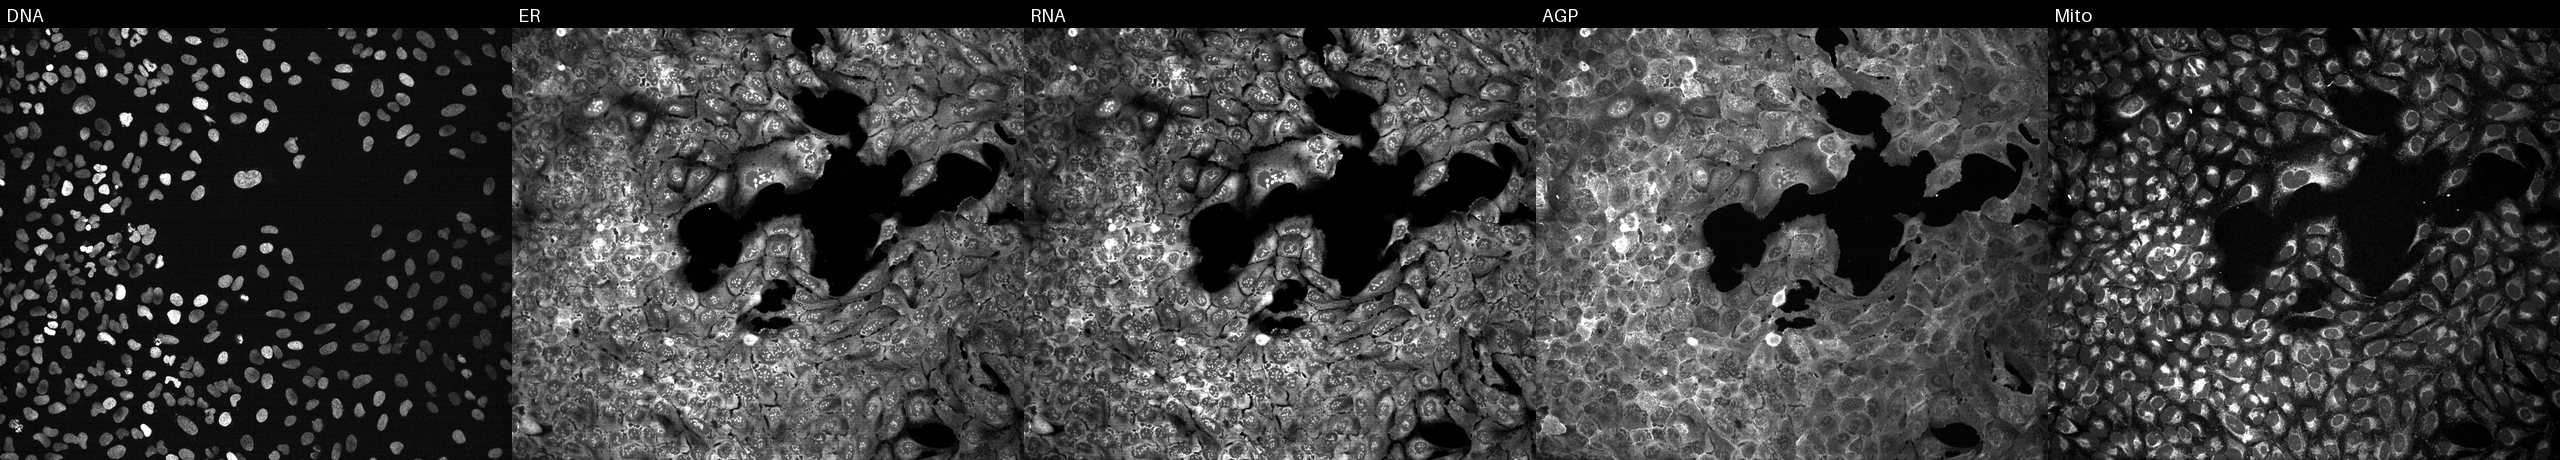
High-content fluorescence microscopy (Cell Painting). Cell line: U2OS. Perturbation: CRISPR-edited to disrupt AKR1B1 (JUMP id JCP2022_800362). From left to right: DNA (nuclei); ER (endoplasmic reticulum); RNA (nucleoli and cytoplasmic RNA); AGP (actin cytoskeleton, Golgi, and plasma membrane); Mito (mitochondria).